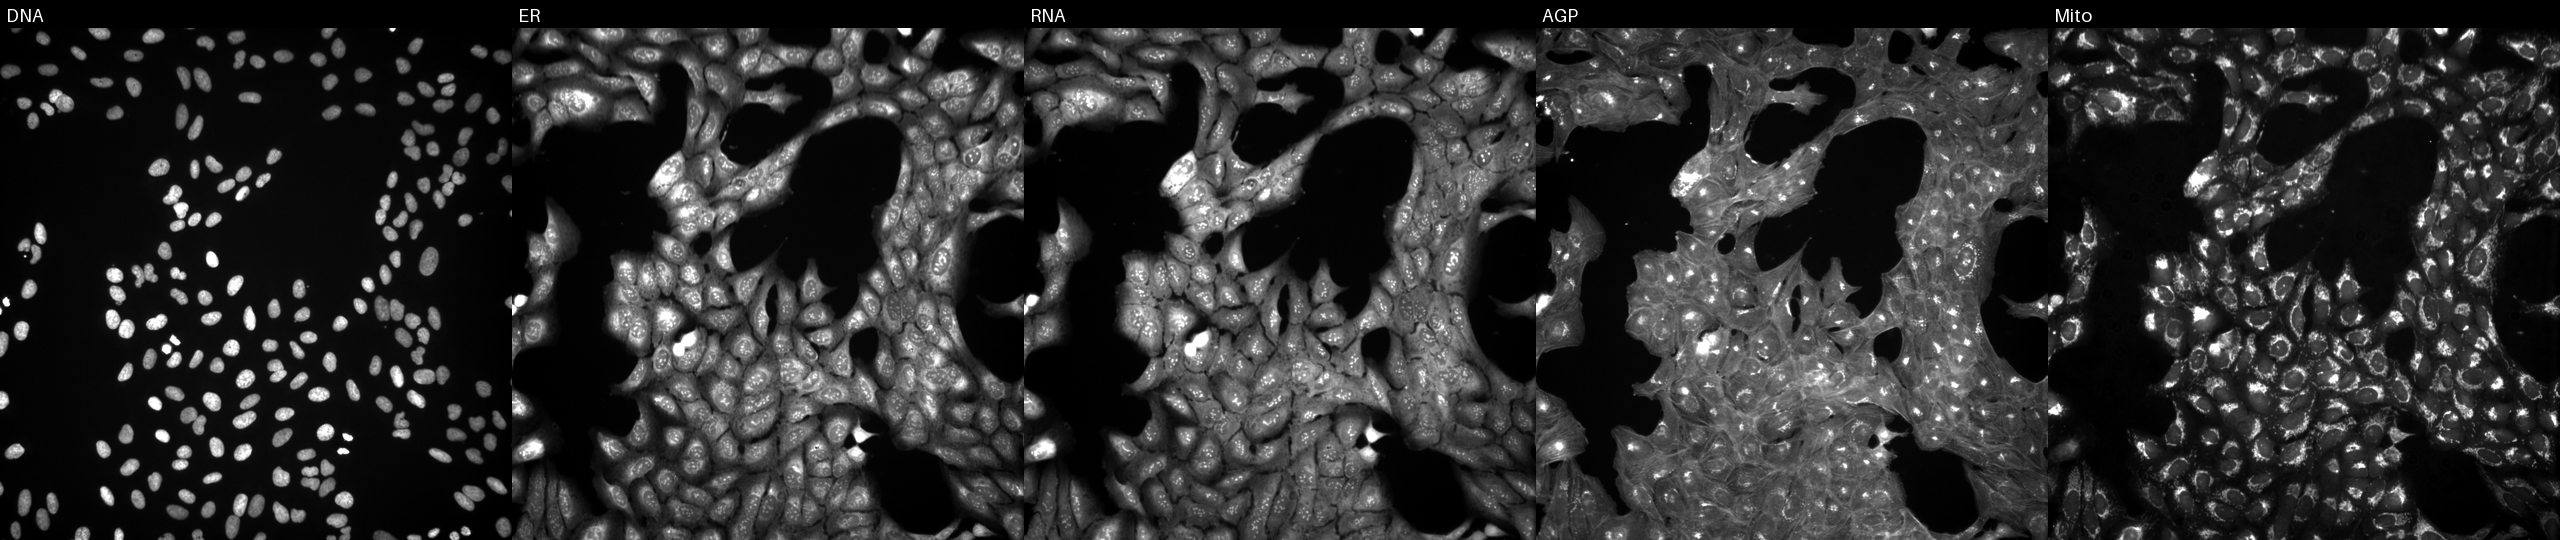
From left to right: DNA (nuclei); ER (endoplasmic reticulum); RNA (nucleoli and cytoplasmic RNA); AGP (actin cytoskeleton, Golgi, and plasma membrane); Mito (mitochondria). U2OS osteosarcoma cells perturbed with a small-molecule compound (JUMP id JCP2022_077927). Cell Painting assay, JUMP-CP dataset.